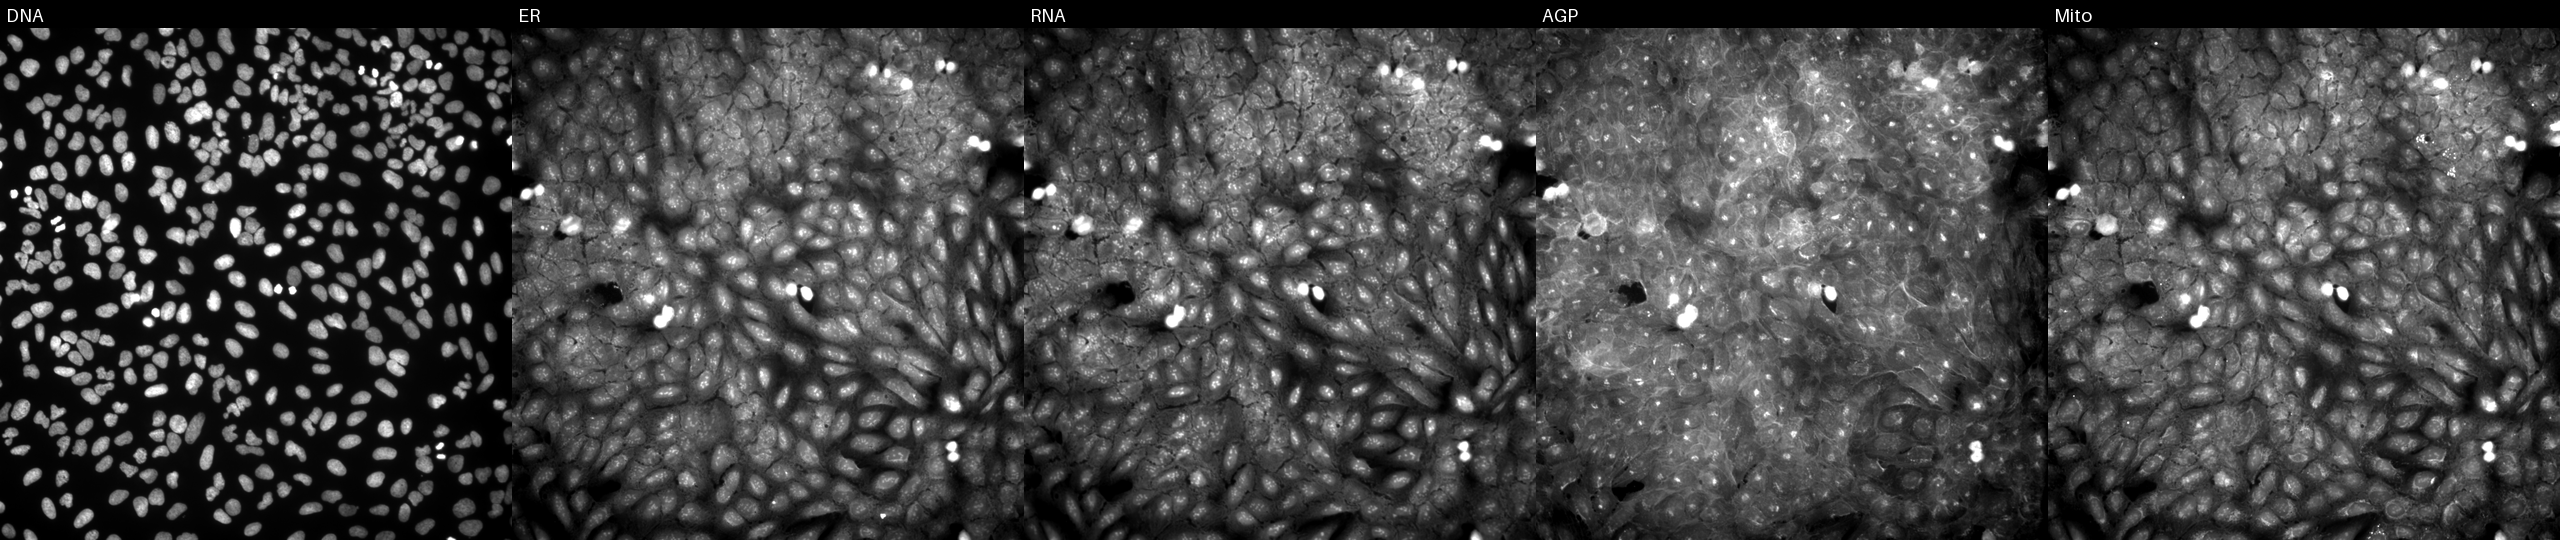
U2OS cells, Cell Painting assay, treated with DMSO vehicle only (negative control) (JUMP id JCP2022_033924). Channels (left→right): Hoechst 33342, concanavalin A, SYTO 14, phalloidin and WGA, MitoTracker. Each panel is percentile-stretched 16-bit fluorescence.